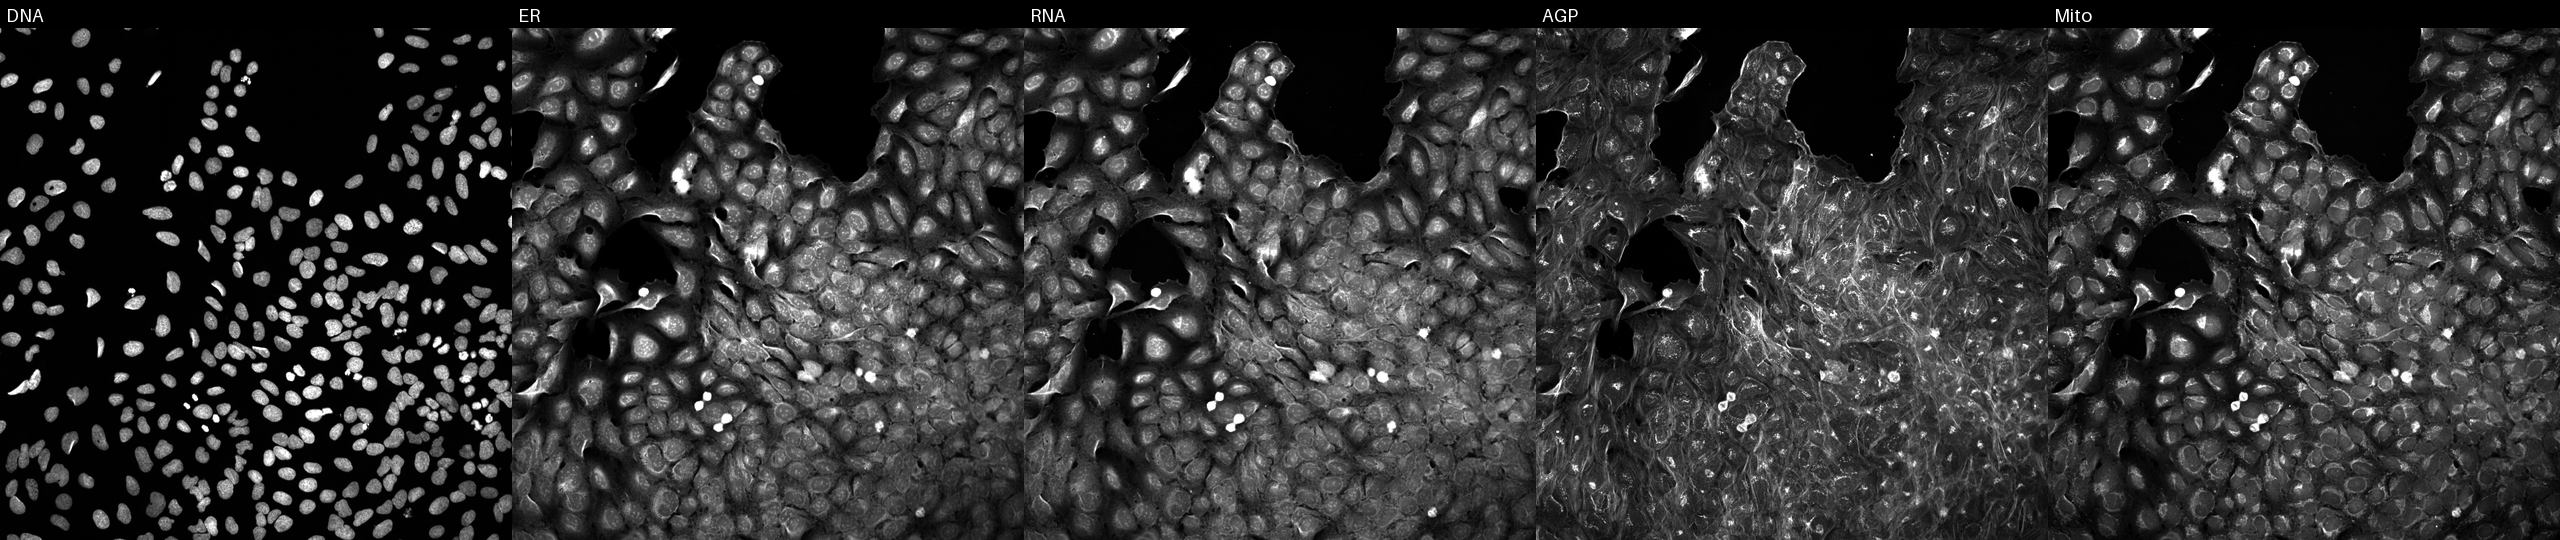
U2OS cells, Cell Painting assay, exposed to a small-molecule compound (InChIKey AOABXFOGRCFYPS-UHFFFAOYSA-N) [SMILES: Cc1nc2n(c1CCN=c1nc(C(F)(F)F)cc[nH]1)CCCC2]. The five panels, left to right, show DNA, ER, RNA, AGP, and Mito. Each panel is percentile-stretched 16-bit fluorescence. Source 5, plate APTJUM106, well L18.